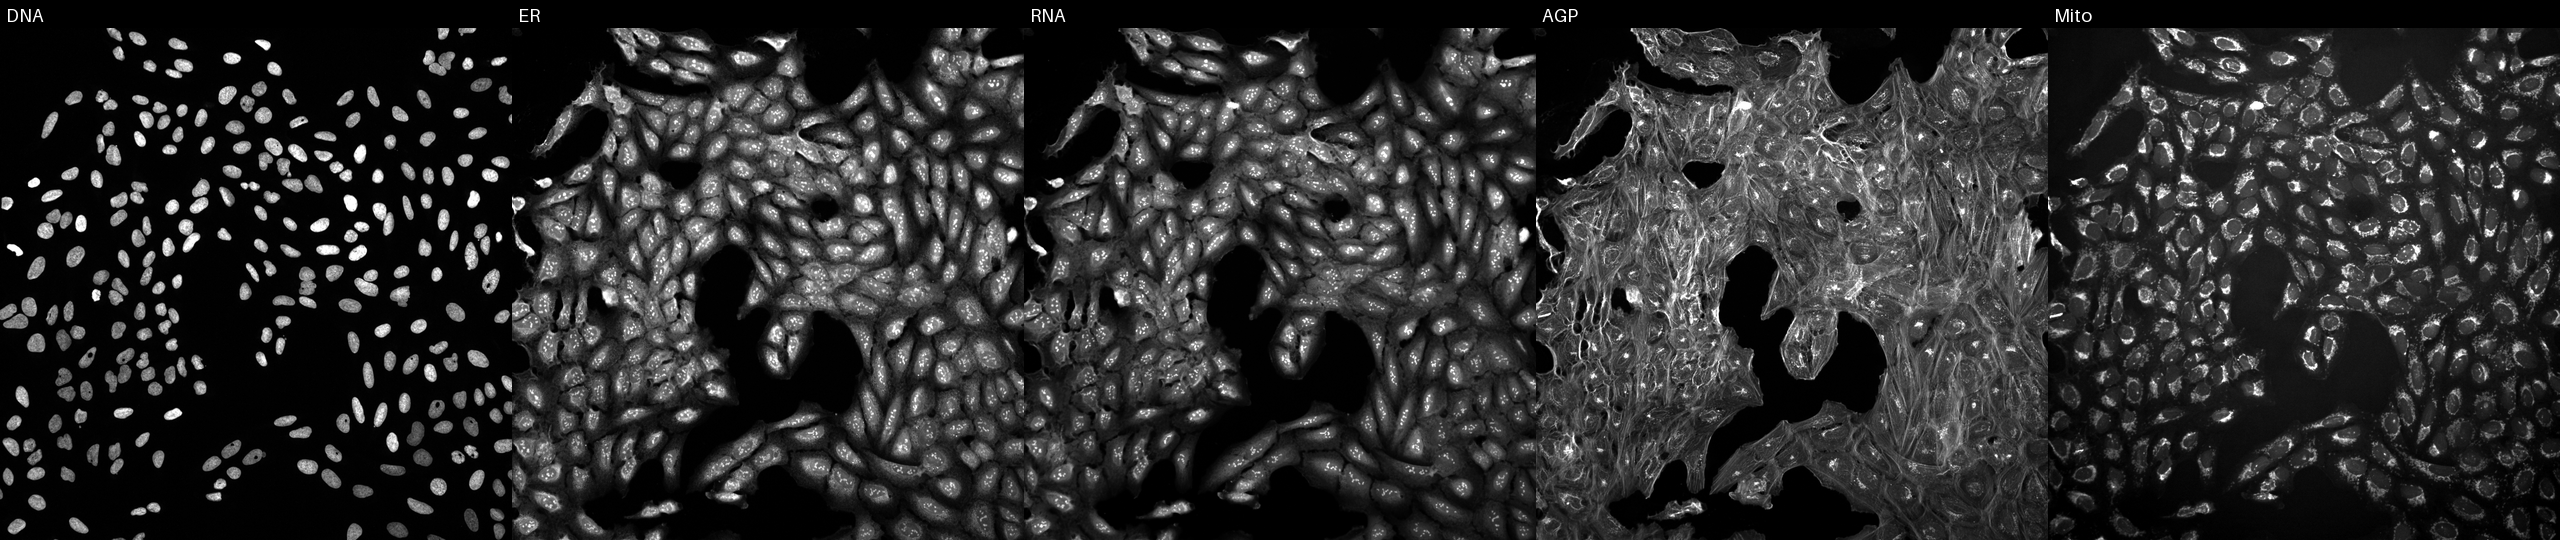
Five-channel Cell Painting image of U2OS cells exposed to DMSO alone as a negative control. Panels show, left to right, Hoechst 33342, concanavalin A, SYTO 14, phalloidin and WGA, MitoTracker.